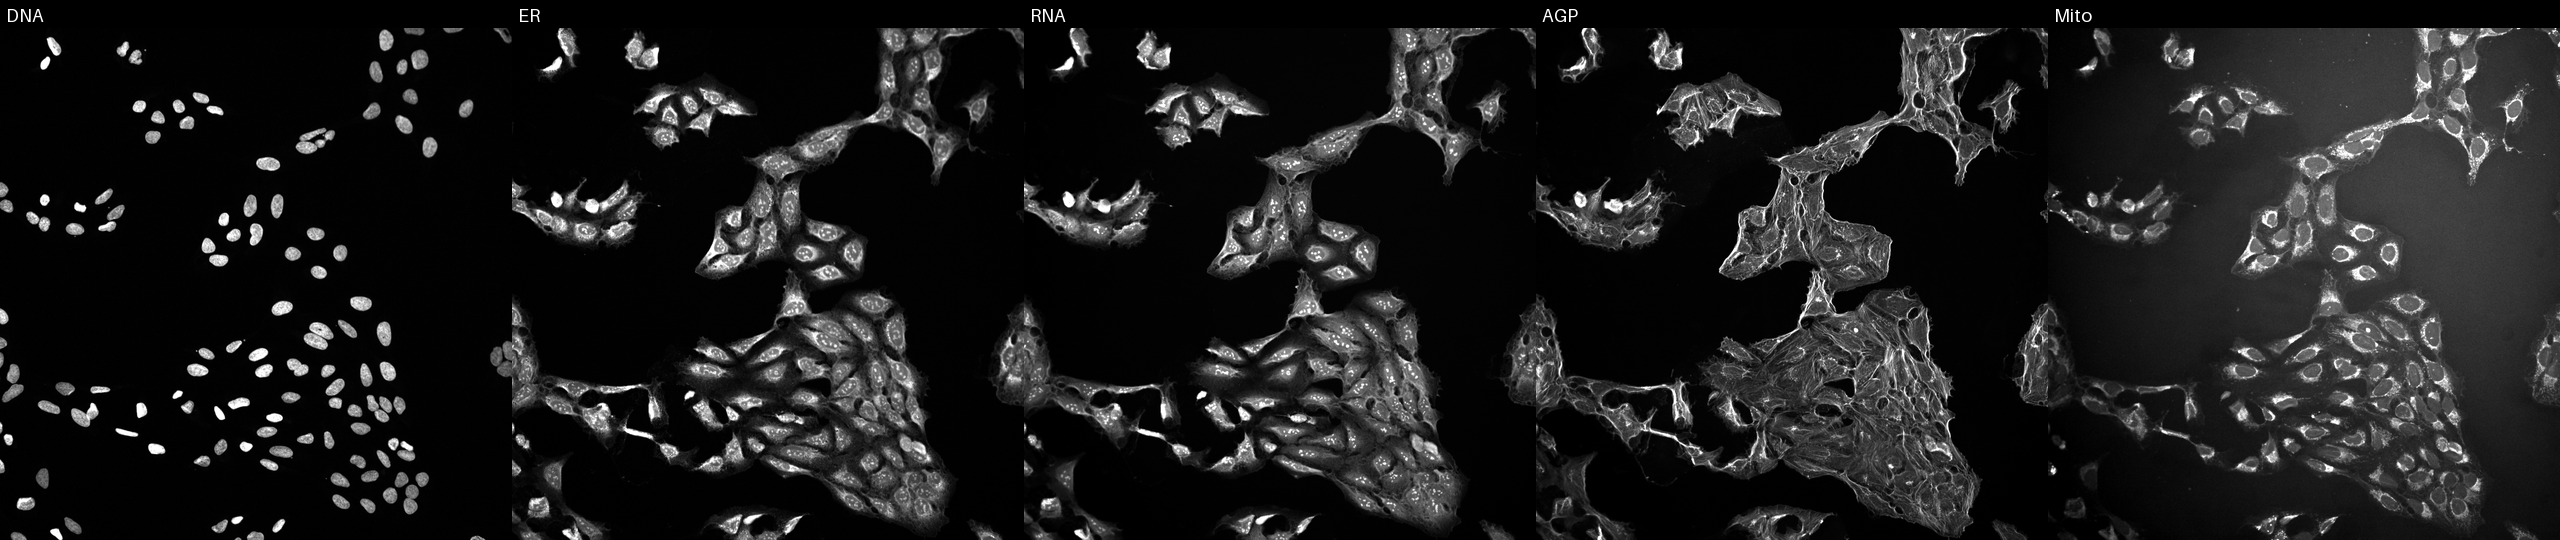
This image strip shows the five Cell Painting channels for a single field of U2OS cells treated with a small-molecule compound (InChIKey LNFZRMDSZJCZTG-UHFFFAOYSA-N) [SMILES: Cc1ccc(NC(=O)Nc2cc(C(F)(F)F)ccc2F)cc1Nc1ccc2c(c1)=NC(=O)C=2Cc1ccc[nH]1]. From left to right: DNA, ER, RNA, AGP, and Mito.